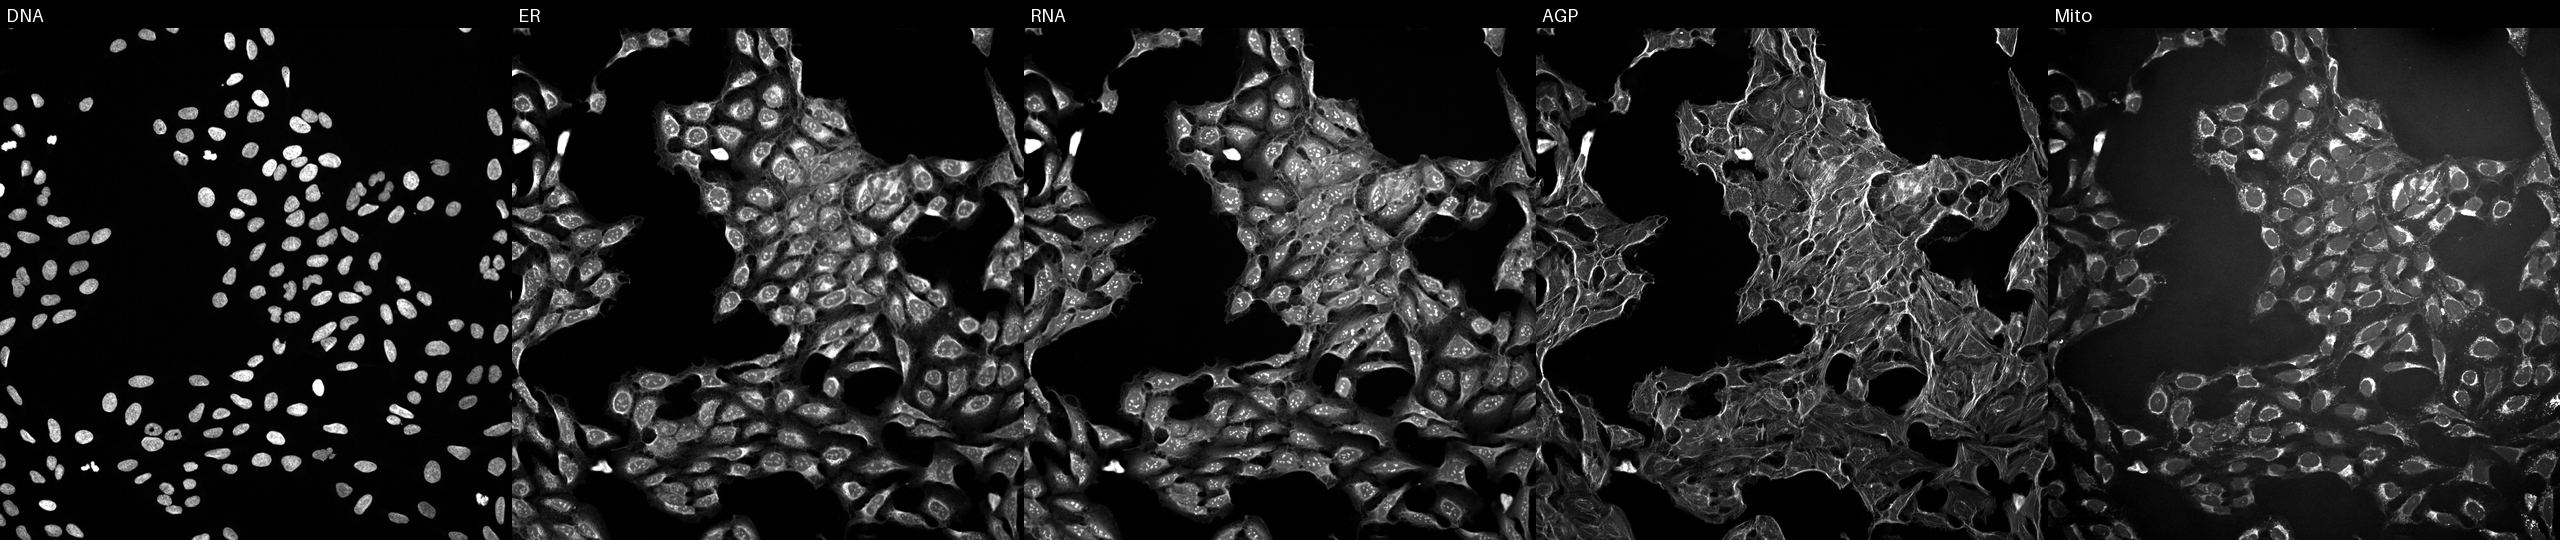
This image strip shows the five Cell Painting channels for a single field of U2OS cells exposed to a small-molecule compound (InChIKey LLIFMNUXGDHTRO-UHFFFAOYSA-N) (JUMP id JCP2022_050162). The five panels, left to right, show DNA, ER, RNA, AGP, and Mito.